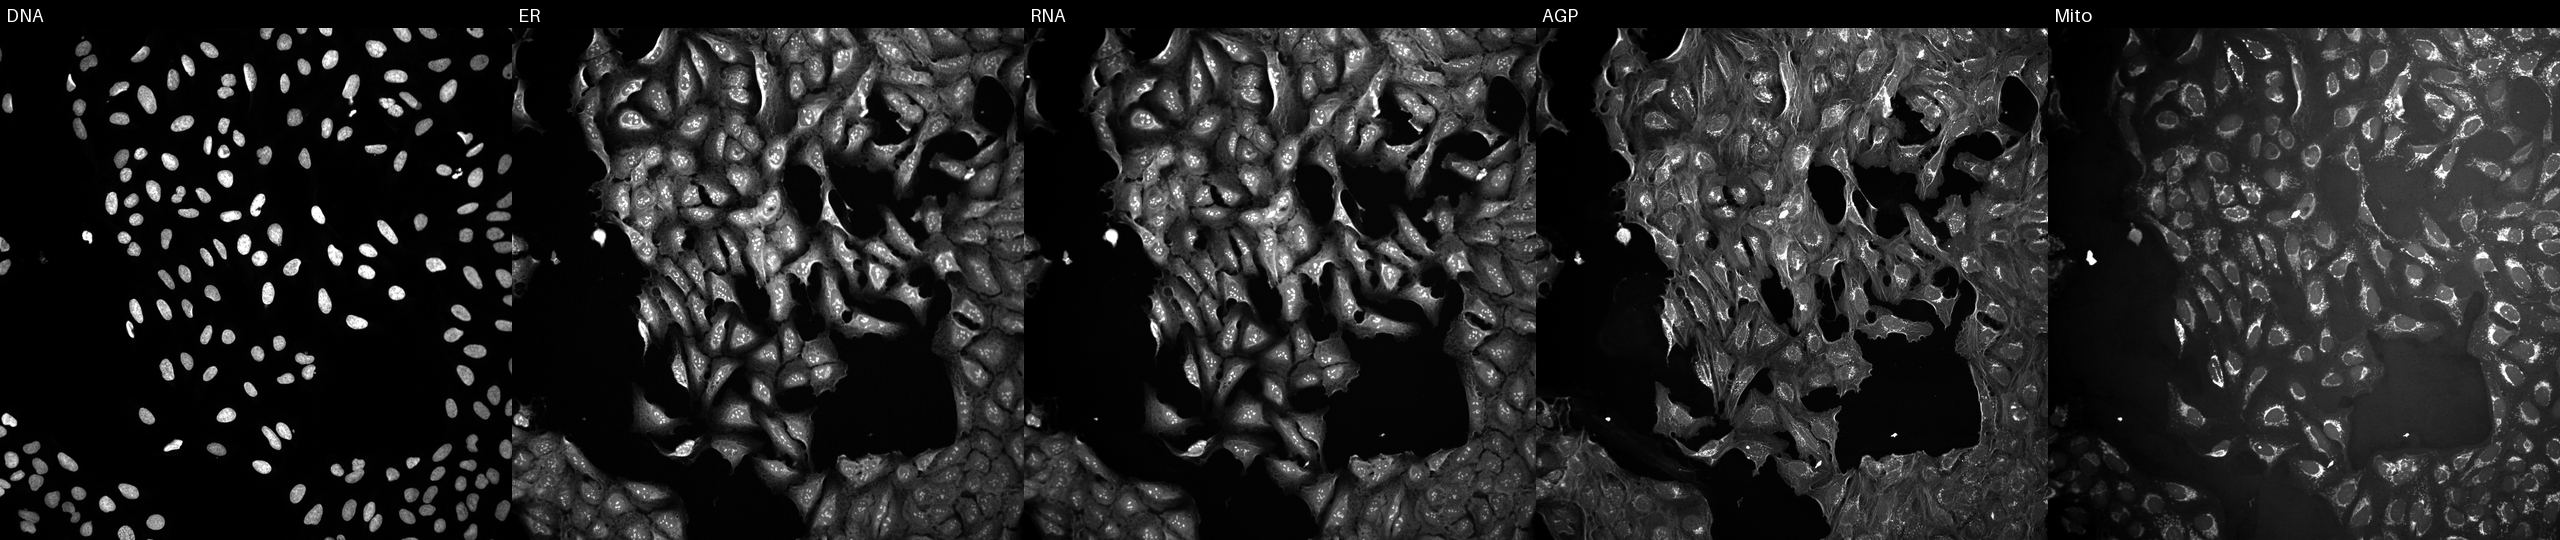
Five-channel Cell Painting image of U2OS cells treated with DMSO vehicle only (negative control) (JUMP id JCP2022_033924). Channels (left→right): Hoechst 33342, concanavalin A, SYTO 14, phalloidin and WGA, MitoTracker.